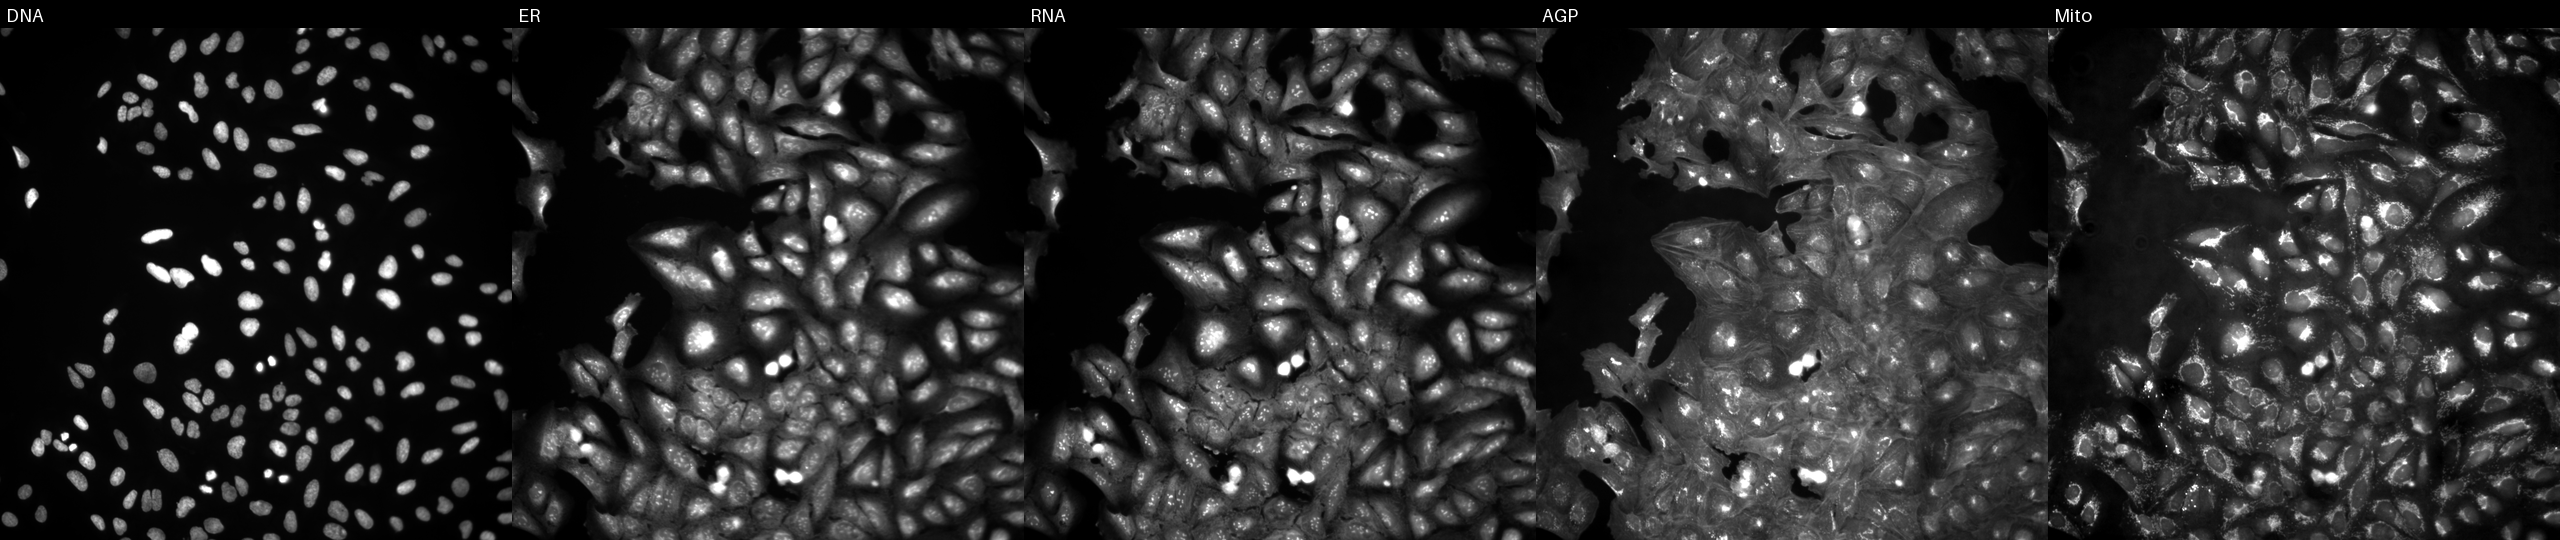
JUMP Cell Painting — ORF plate. U2OS cells in an empty control well (no perturbation) (JUMP id JCP2022_999999). The five panels, left to right, show DNA (nuclei); ER (endoplasmic reticulum); RNA (nucleoli and cytoplasmic RNA); AGP (actin cytoskeleton, Golgi, and plasma membrane); Mito (mitochondria).